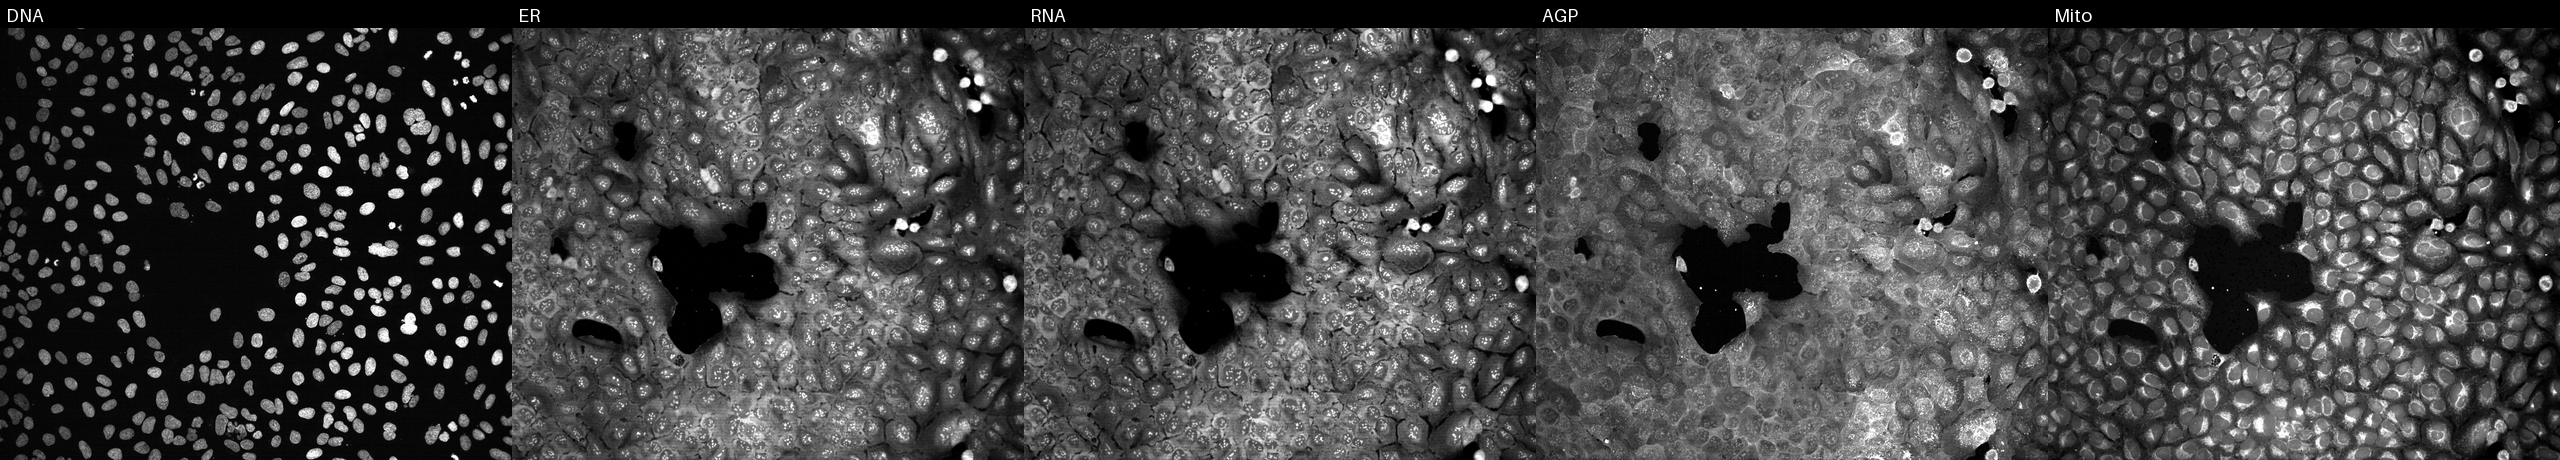
This image strip shows the five Cell Painting channels for a single field of U2OS cells with GNPDA1 knocked out by CRISPR (JUMP id JCP2022_802778). The five panels, left to right, show DNA (nuclei); ER (endoplasmic reticulum); RNA (nucleoli and cytoplasmic RNA); AGP (actin cytoskeleton, Golgi, and plasma membrane); Mito (mitochondria).